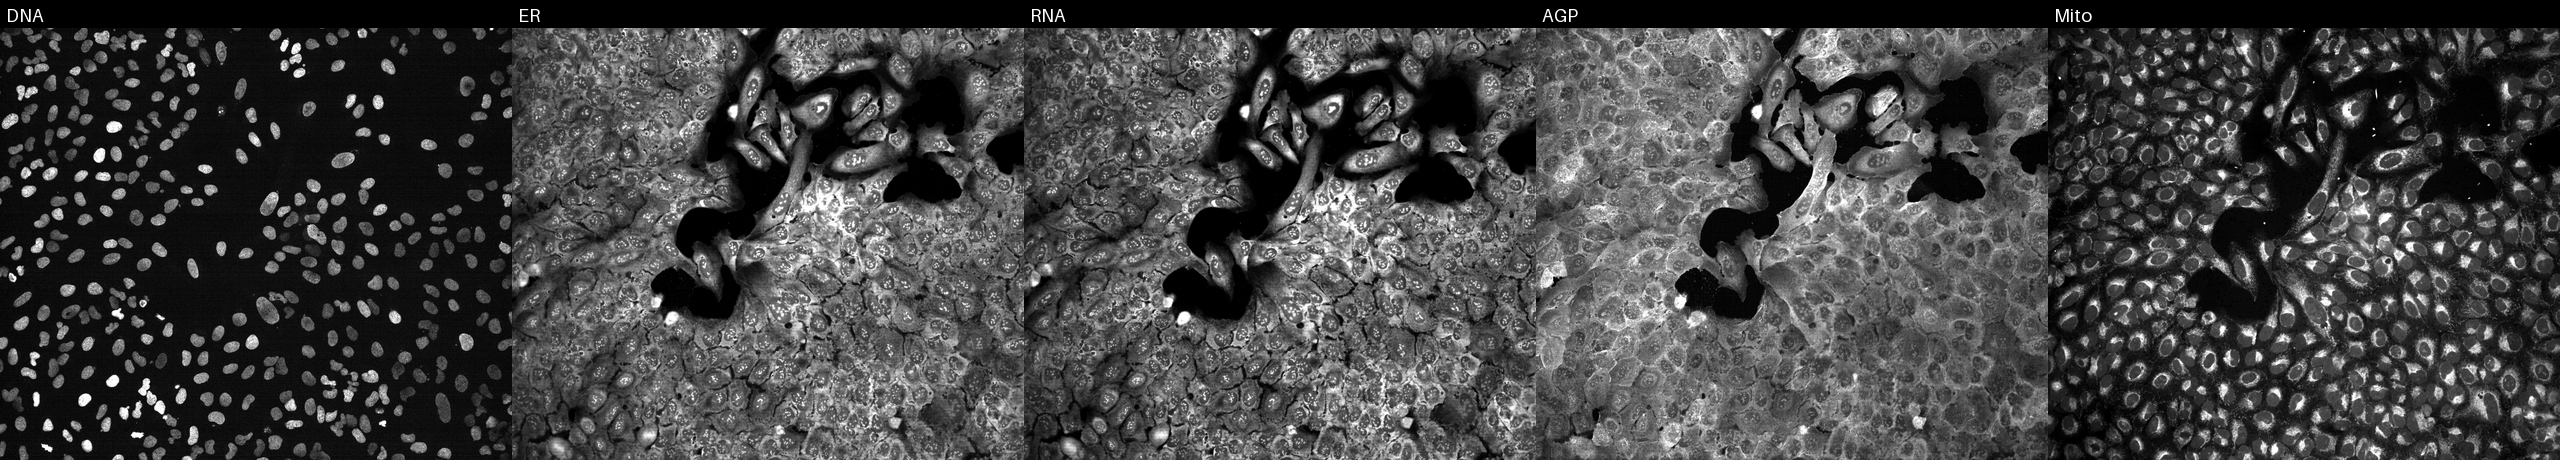
High-content fluorescence microscopy (Cell Painting). Cell line: U2OS. Perturbation: following CRISPR knockout of XRN1 (JUMP id JCP2022_807722). The five panels, left to right, show Hoechst 33342, concanavalin A, SYTO 14, phalloidin and WGA, MitoTracker. Source 13, plate CP-CC9-R3-01, well E16.